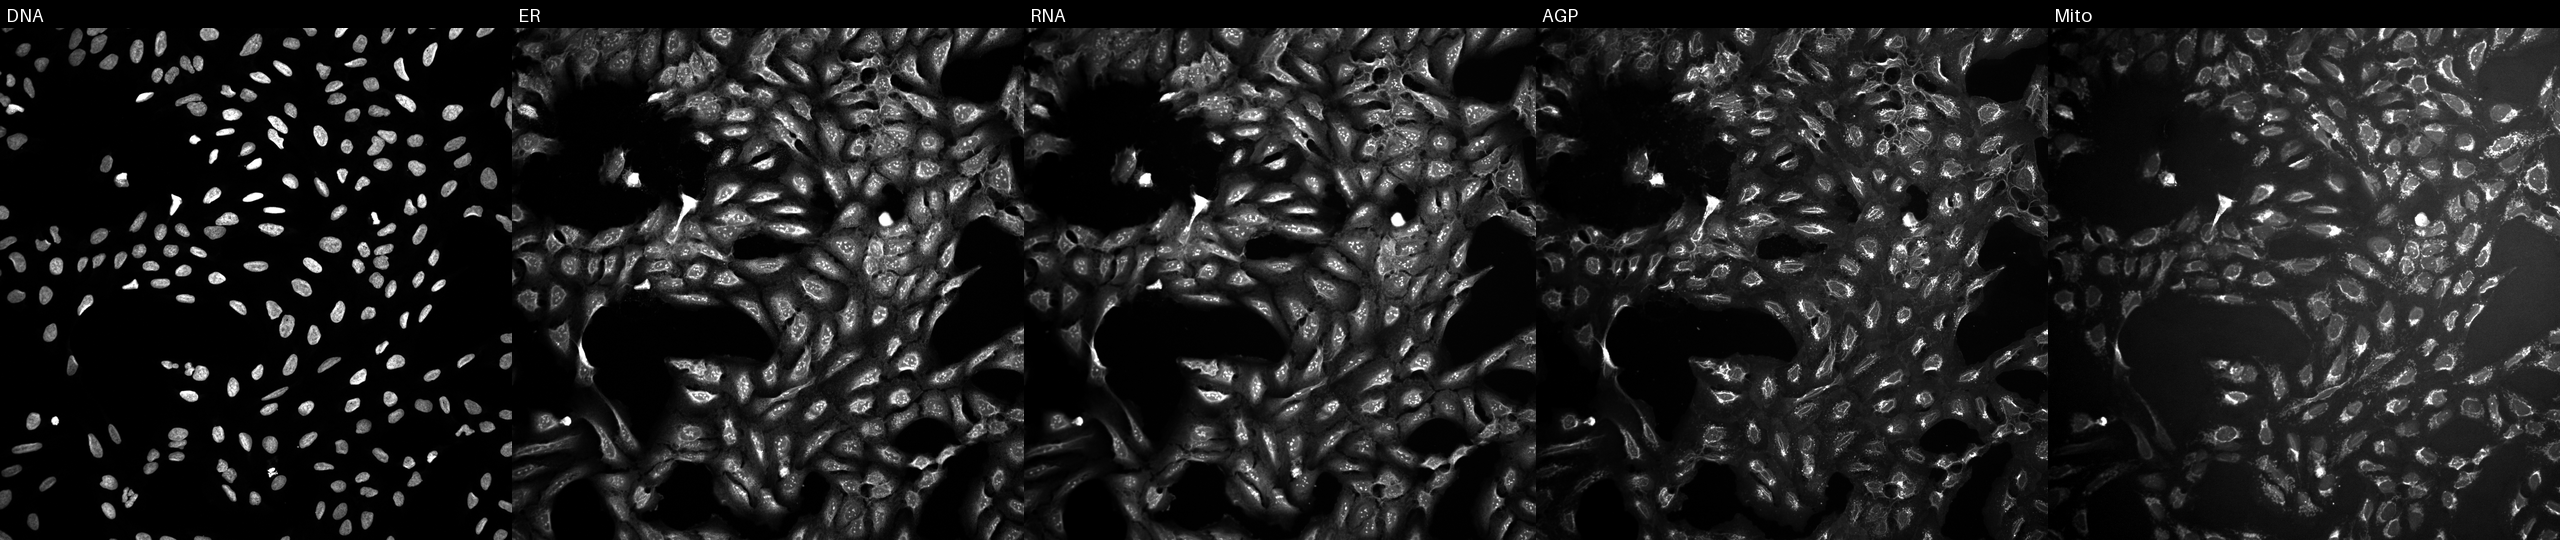
JUMP Cell Painting — TARGET2 plate. U2OS cells treated with DMSO vehicle only (negative control). Channels (left→right): DNA, ER, RNA, AGP, and Mito.